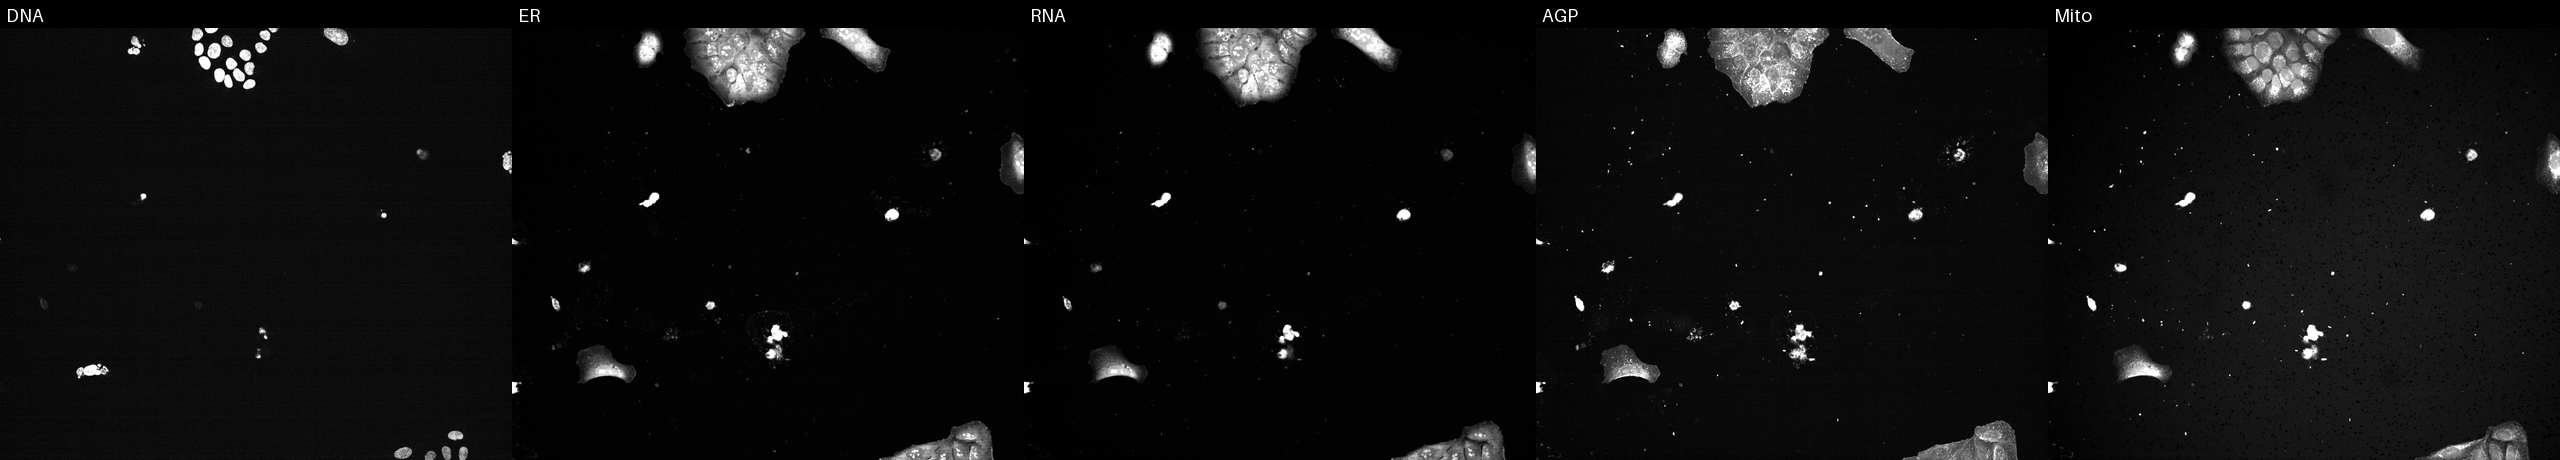
High-content fluorescence microscopy (Cell Painting). Cell line: U2OS. Perturbation: with PLK1 knocked out by CRISPR (positive control) (JUMP id JCP2022_805264). Panels show, left to right, Hoechst 33342, concanavalin A, SYTO 14, phalloidin and WGA, MitoTracker. Source 13, plate CP-CC9-R1-01, well B23.